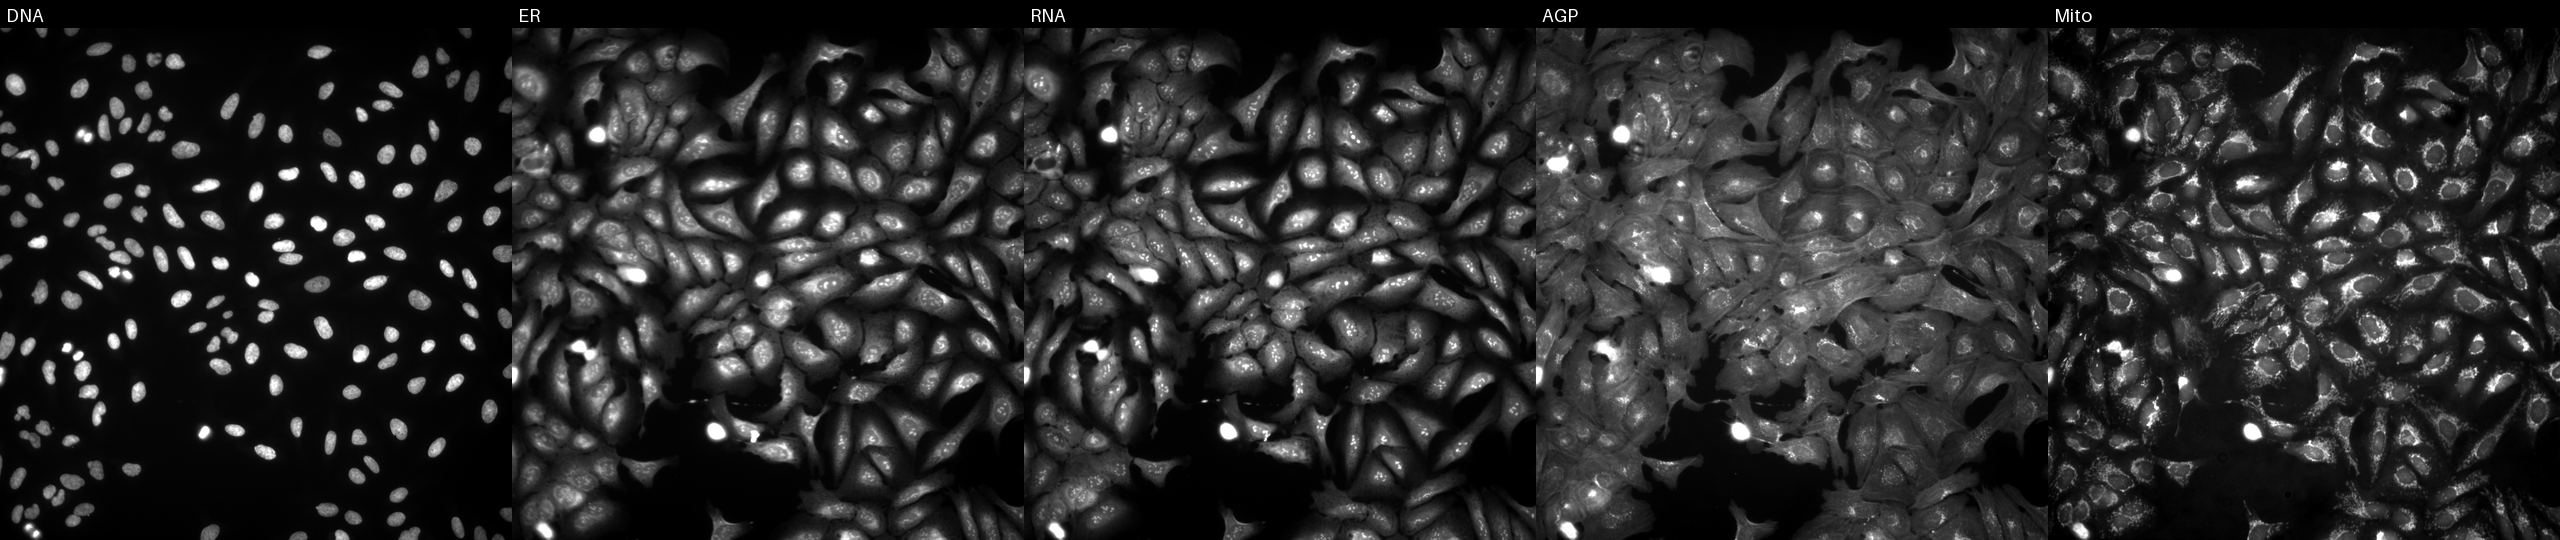
High-content fluorescence microscopy (Cell Painting). Cell line: U2OS. Perturbation: with CXCR3 overexpressed (ORF) (JUMP id JCP2022_900634). From left to right: DNA (nuclei); ER (endoplasmic reticulum); RNA (nucleoli and cytoplasmic RNA); AGP (actin cytoskeleton, Golgi, and plasma membrane); Mito (mitochondria).